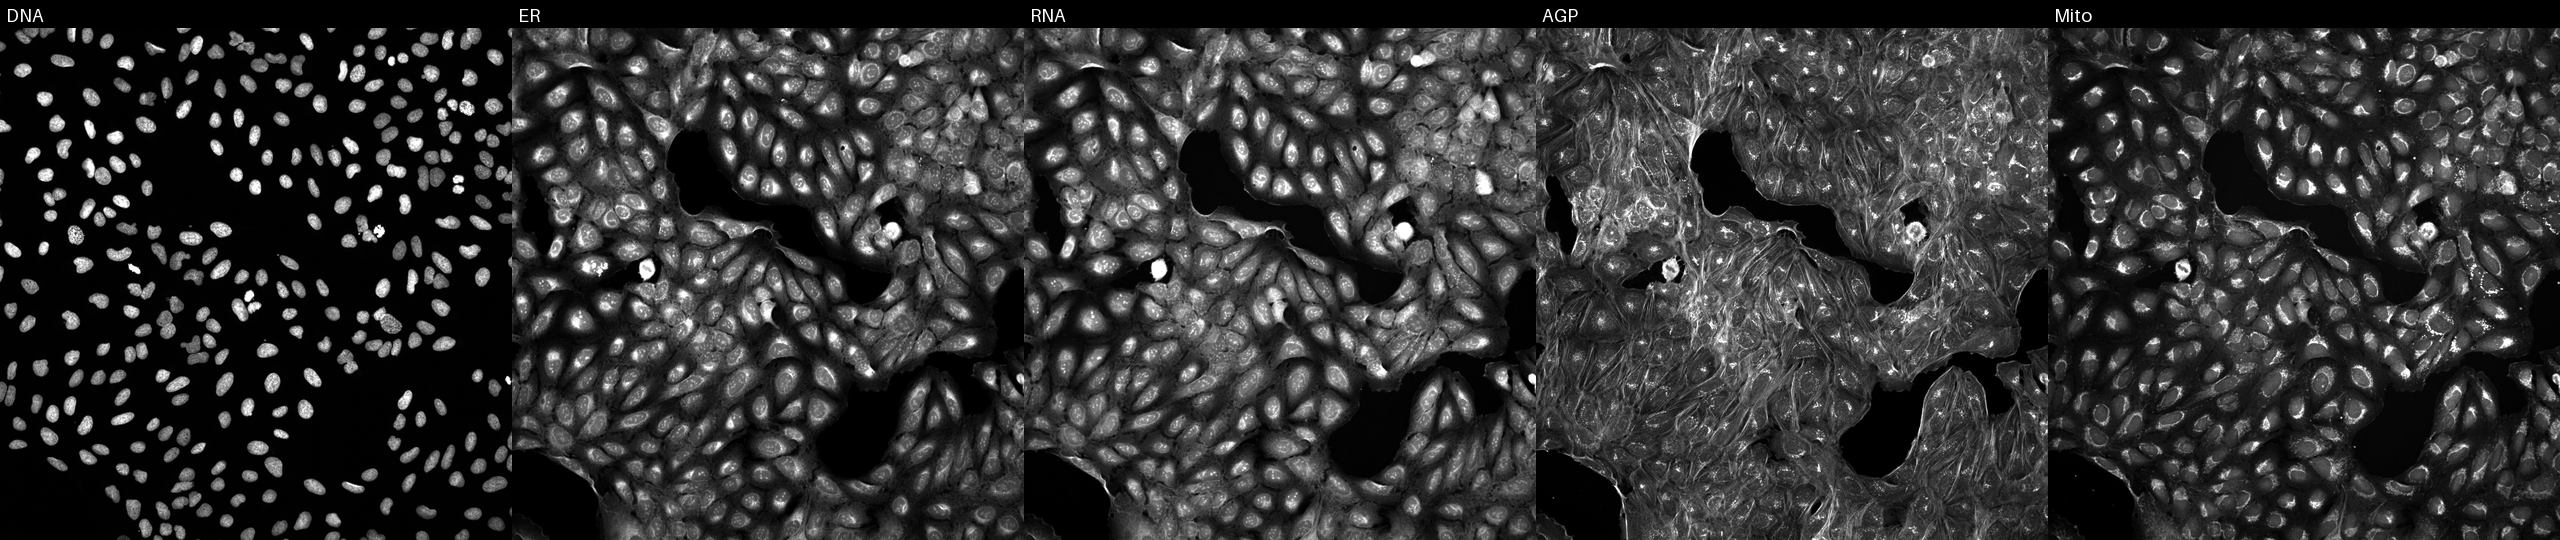
U2OS cells, Cell Painting assay, exposed to a small-molecule compound (InChIKey SQMWSBKSHWARHU-UHFFFAOYSA-N). Channels (left→right): DNA, ER, RNA, AGP, and Mito. Each panel is percentile-stretched 16-bit fluorescence. Source 5, plate ACPJUM051, well E15.